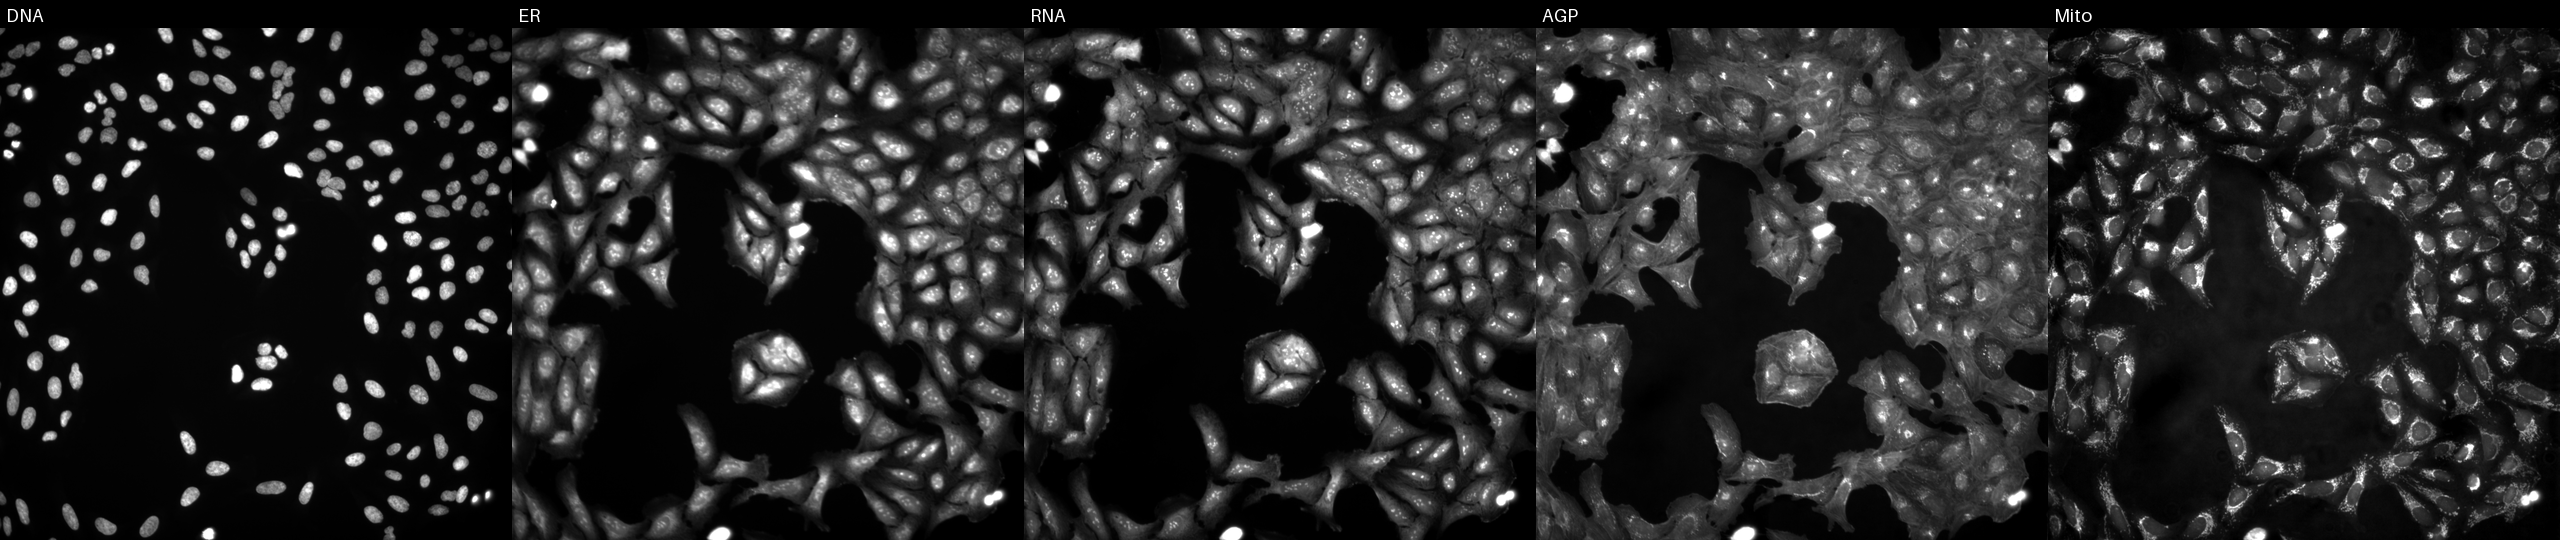
Five-channel Cell Painting image of U2OS cells untreated (empty-well control). The five panels, left to right, show DNA (nuclei); ER (endoplasmic reticulum); RNA (nucleoli and cytoplasmic RNA); AGP (actin cytoskeleton, Golgi, and plasma membrane); Mito (mitochondria).